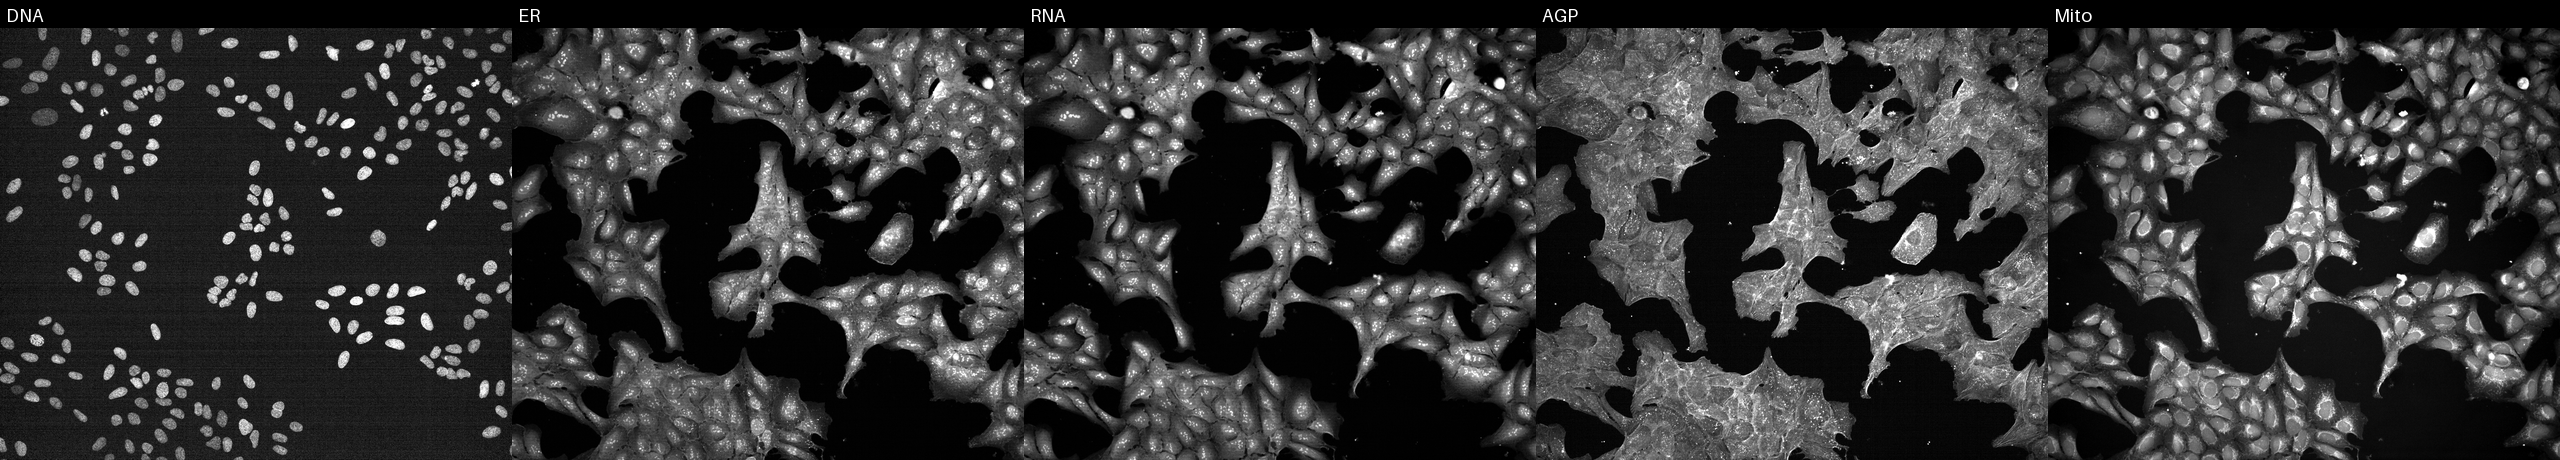
JUMP Cell Painting — TARGET2 plate. U2OS cells treated with a small-molecule compound (InChIKey ZZZRUAITSXLWBH-UHFFFAOYSA-N) (JUMP id JCP2022_116749). The five panels, left to right, show DNA (nuclei); ER (endoplasmic reticulum); RNA (nucleoli and cytoplasmic RNA); AGP (actin cytoskeleton, Golgi, and plasma membrane); Mito (mitochondria). Source 7, plate CP1-SC1-25, well L07.